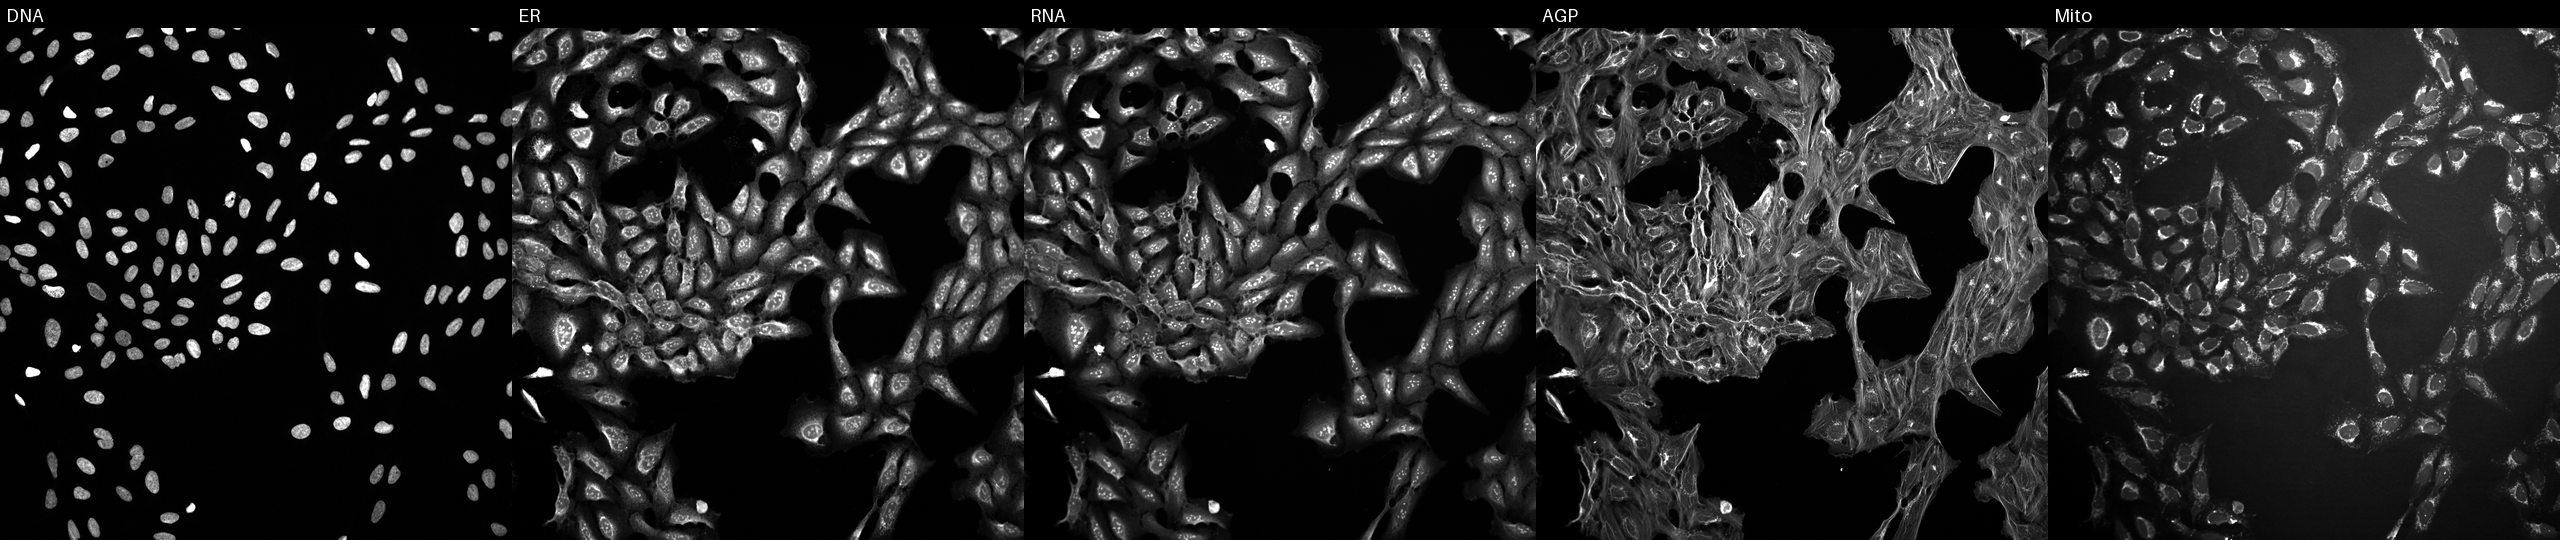
This image strip shows the five Cell Painting channels for a single field of U2OS cells exposed to a small-molecule compound (InChIKey SQMWSBKSHWARHU-UHFFFAOYSA-N) (JUMP id JCP2022_084963). From left to right: DNA (nuclei); ER (endoplasmic reticulum); RNA (nucleoli and cytoplasmic RNA); AGP (actin cytoskeleton, Golgi, and plasma membrane); Mito (mitochondria).